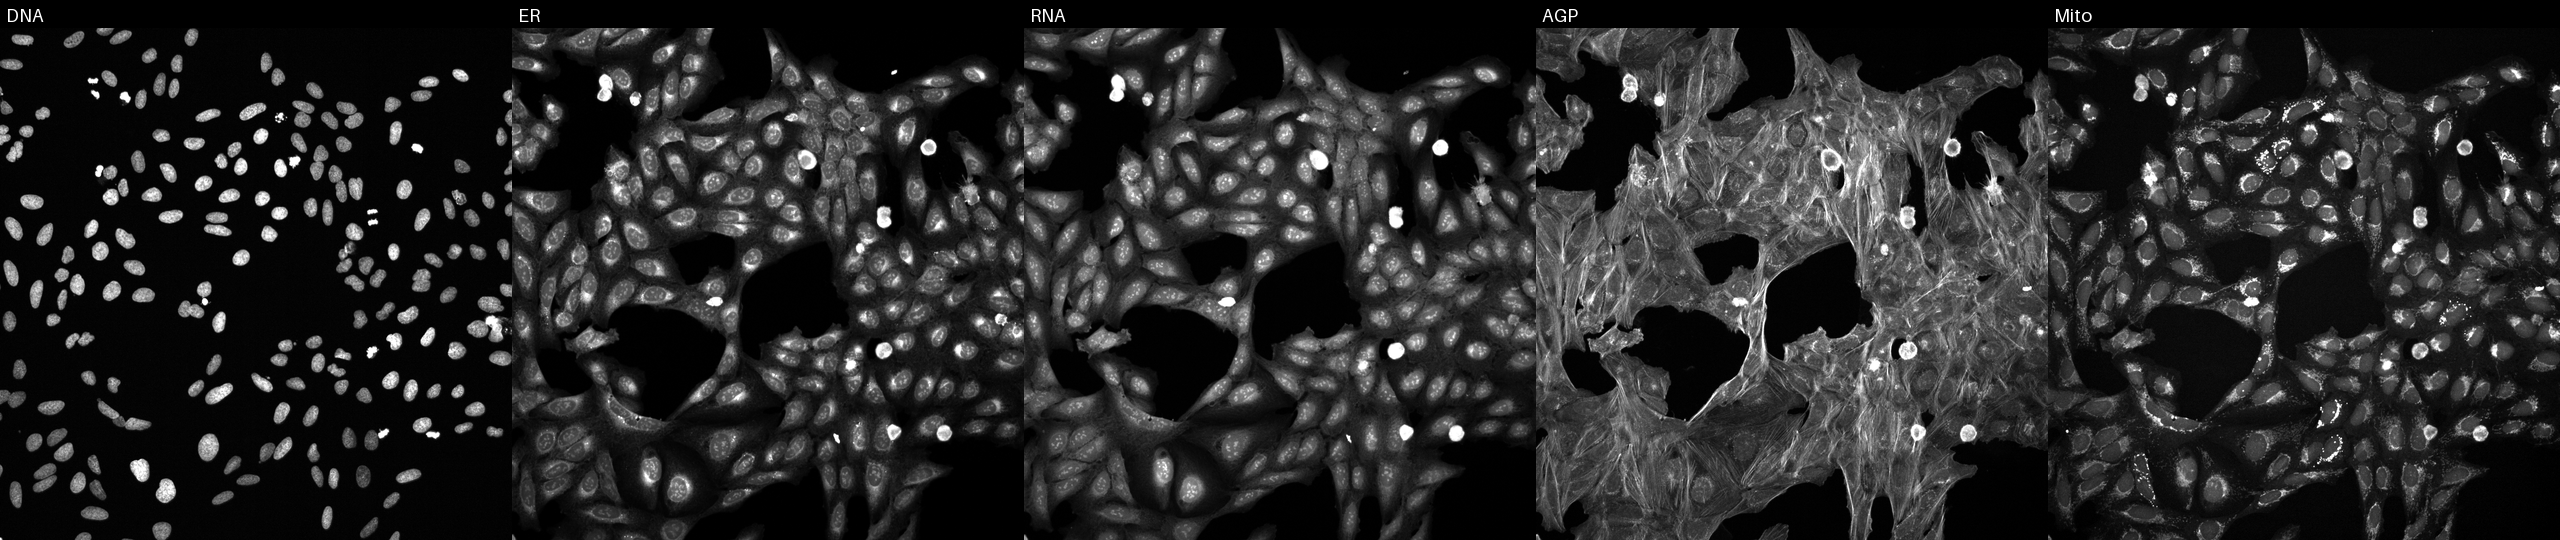
U2OS cells, Cell Painting assay, perturbed with a small-molecule compound (InChIKey LGEQQWMQCRIYKG-UHFFFAOYSA-N) (JUMP id JCP2022_049224). Panels show, left to right, Hoechst 33342, concanavalin A, SYTO 14, phalloidin and WGA, MitoTracker. Each panel is percentile-stretched 16-bit fluorescence. Source 6, plate 110000293093, well I12.